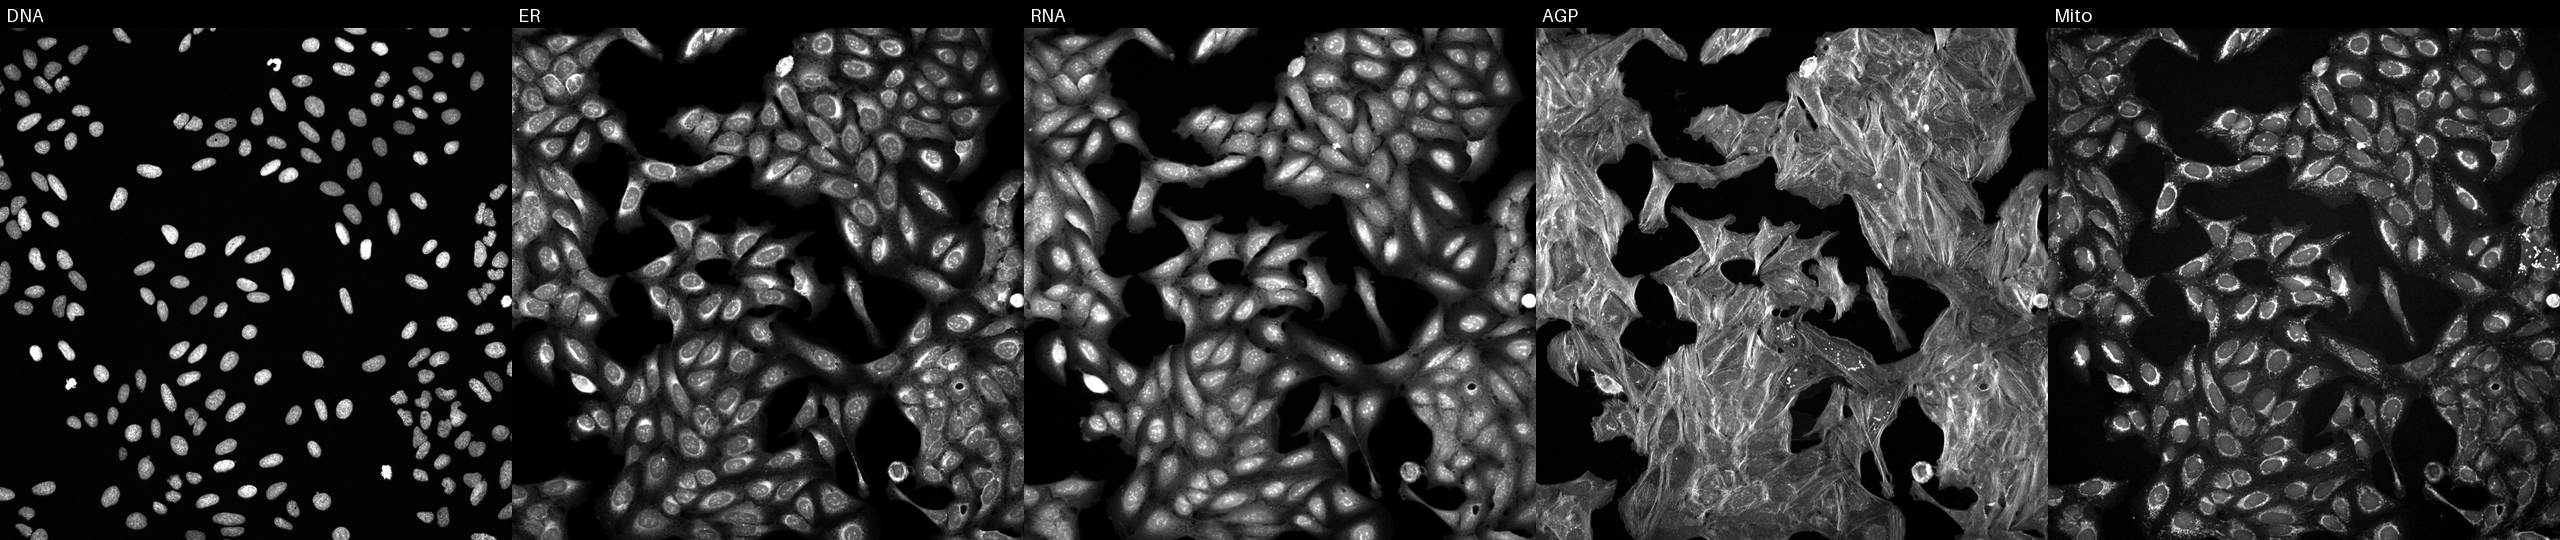
Panels show, left to right, Hoechst 33342, concanavalin A, SYTO 14, phalloidin and WGA, MitoTracker. U2OS osteosarcoma cells treated with a small-molecule compound [SMILES: Cn1ncc(Cl)c1-c1cc(C(=O)NC(CN)Cc2cccc(F)c2)sc1Cl]. Cell Painting assay, JUMP-CP dataset. Source 6, plate 110000293093, well L19.